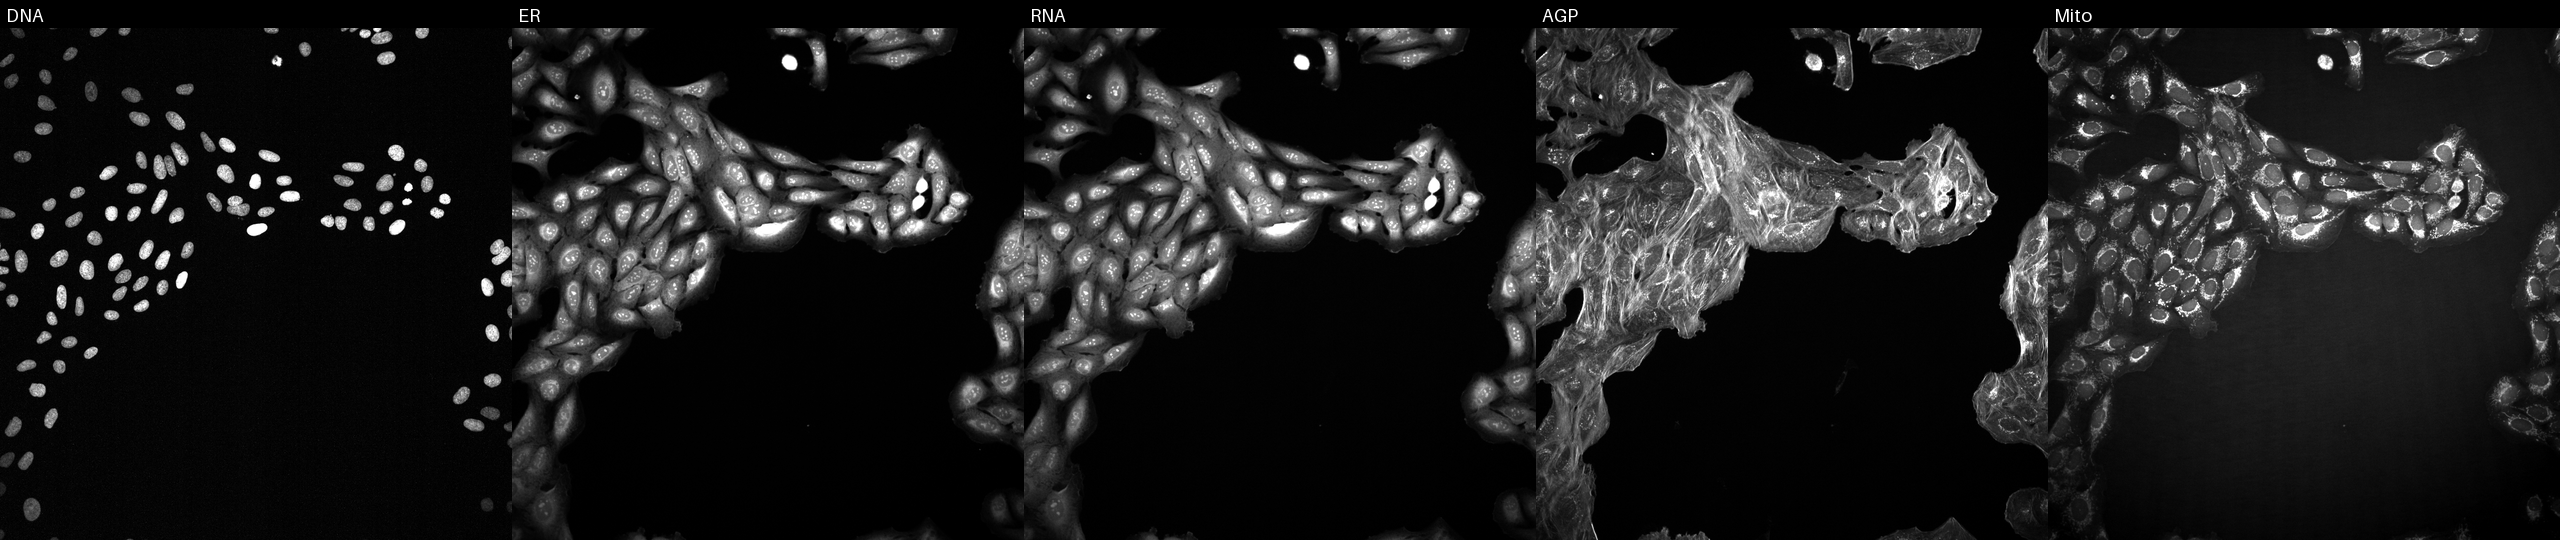
U2OS cells, Cell Painting assay, exposed to a small-molecule compound (InChIKey KEZFTUYZWYSXKP-UHFFFAOYSA-N). Panels show, left to right, Hoechst 33342, concanavalin A, SYTO 14, phalloidin and WGA, MitoTracker. Each panel is percentile-stretched 16-bit fluorescence.